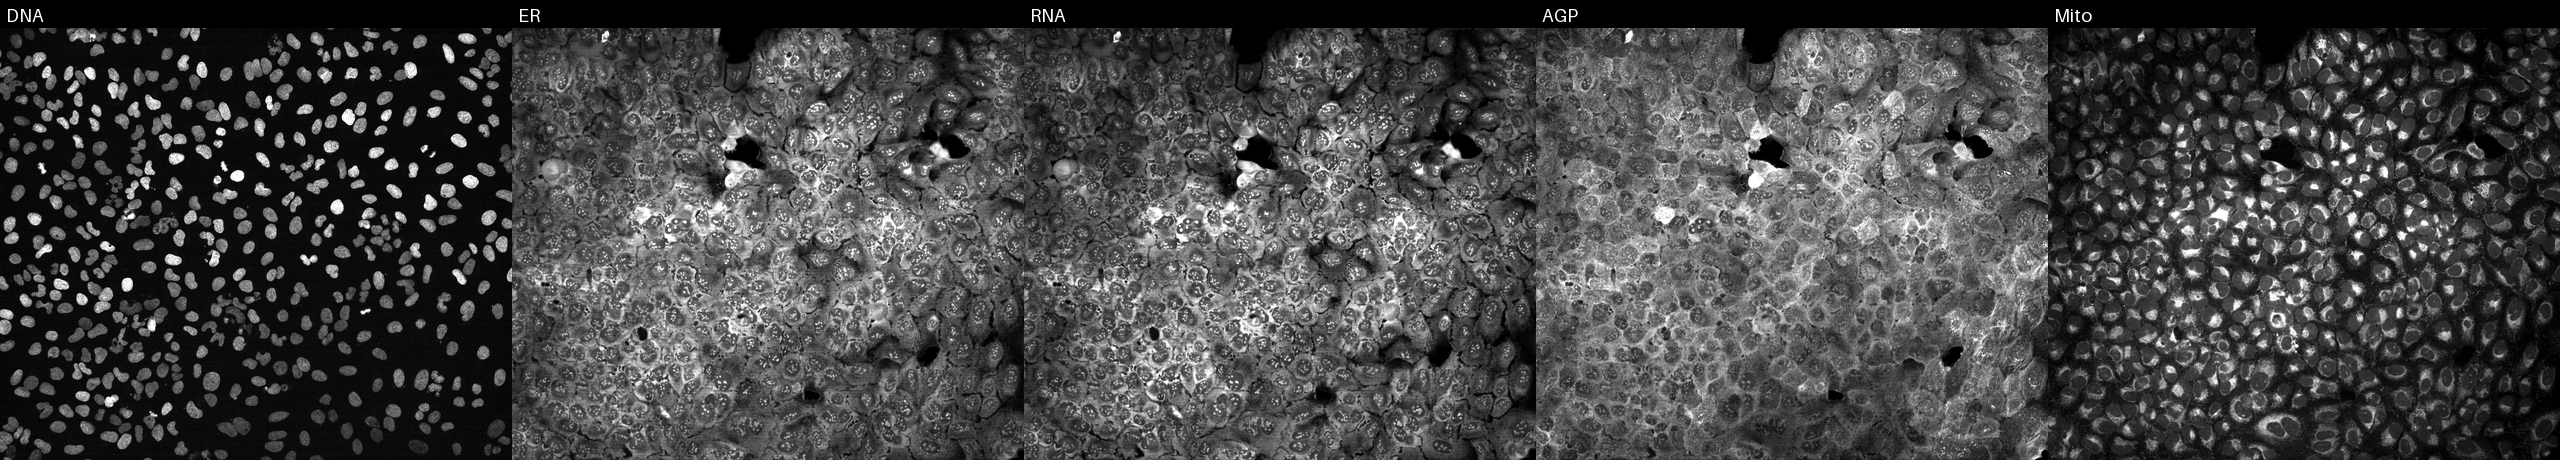
High-content fluorescence microscopy (Cell Painting). Cell line: U2OS. Perturbation: with AKAP14 knocked out by CRISPR. From left to right: Hoechst 33342, concanavalin A, SYTO 14, phalloidin and WGA, MitoTracker.